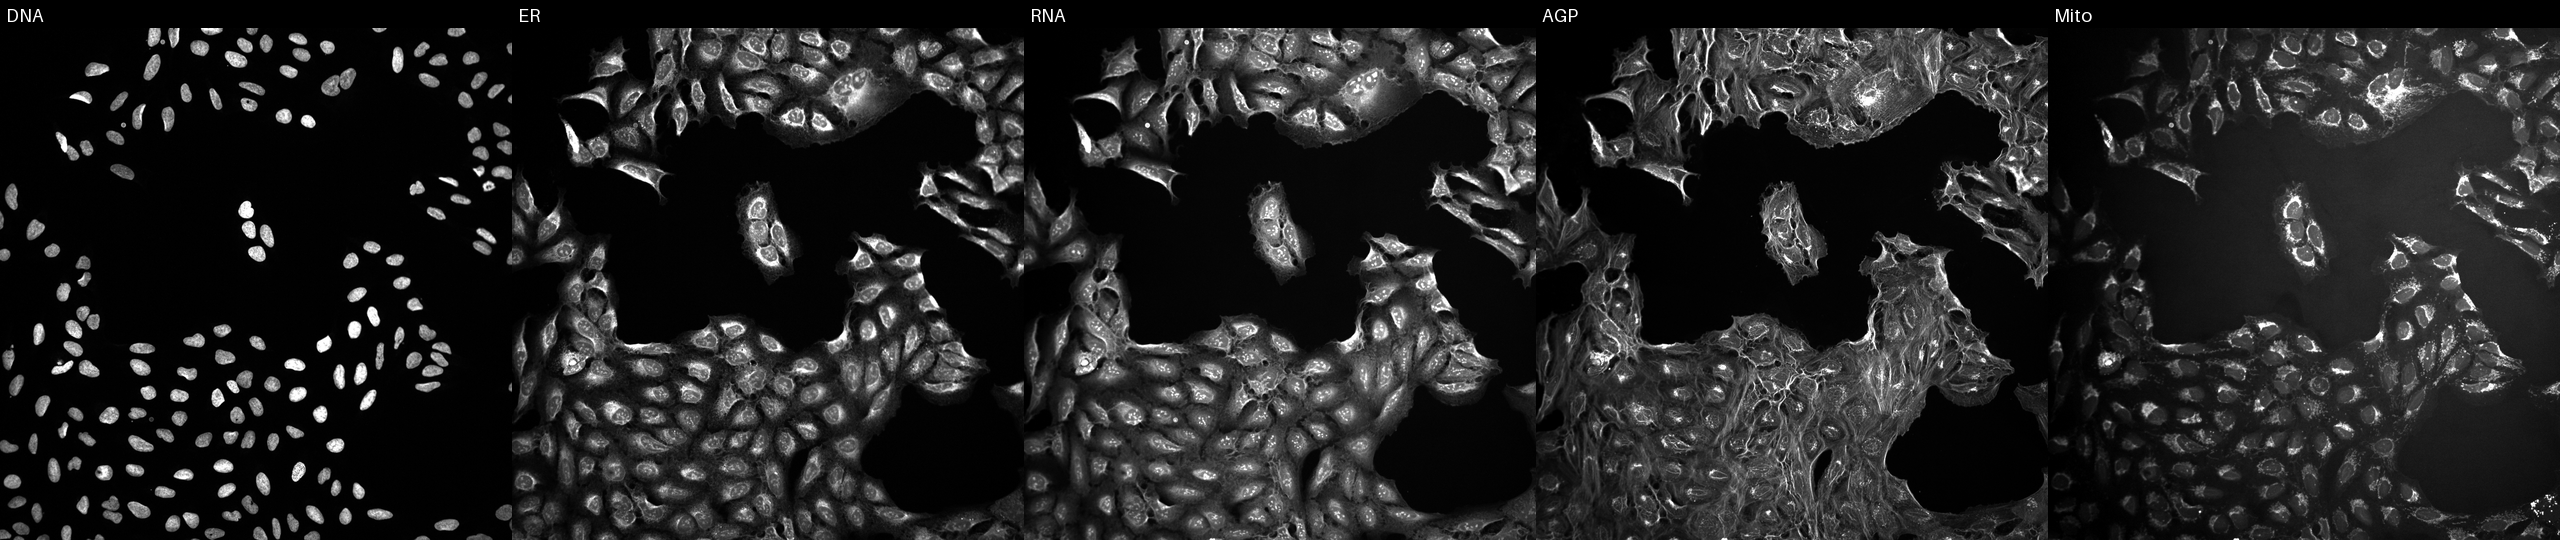
High-content fluorescence microscopy (Cell Painting). Cell line: U2OS. Perturbation: in an empty control well (no perturbation) (JUMP id JCP2022_999999). Channels (left→right): DNA, ER, RNA, AGP, and Mito. Source 10, plate Dest210531-152324, well L18.